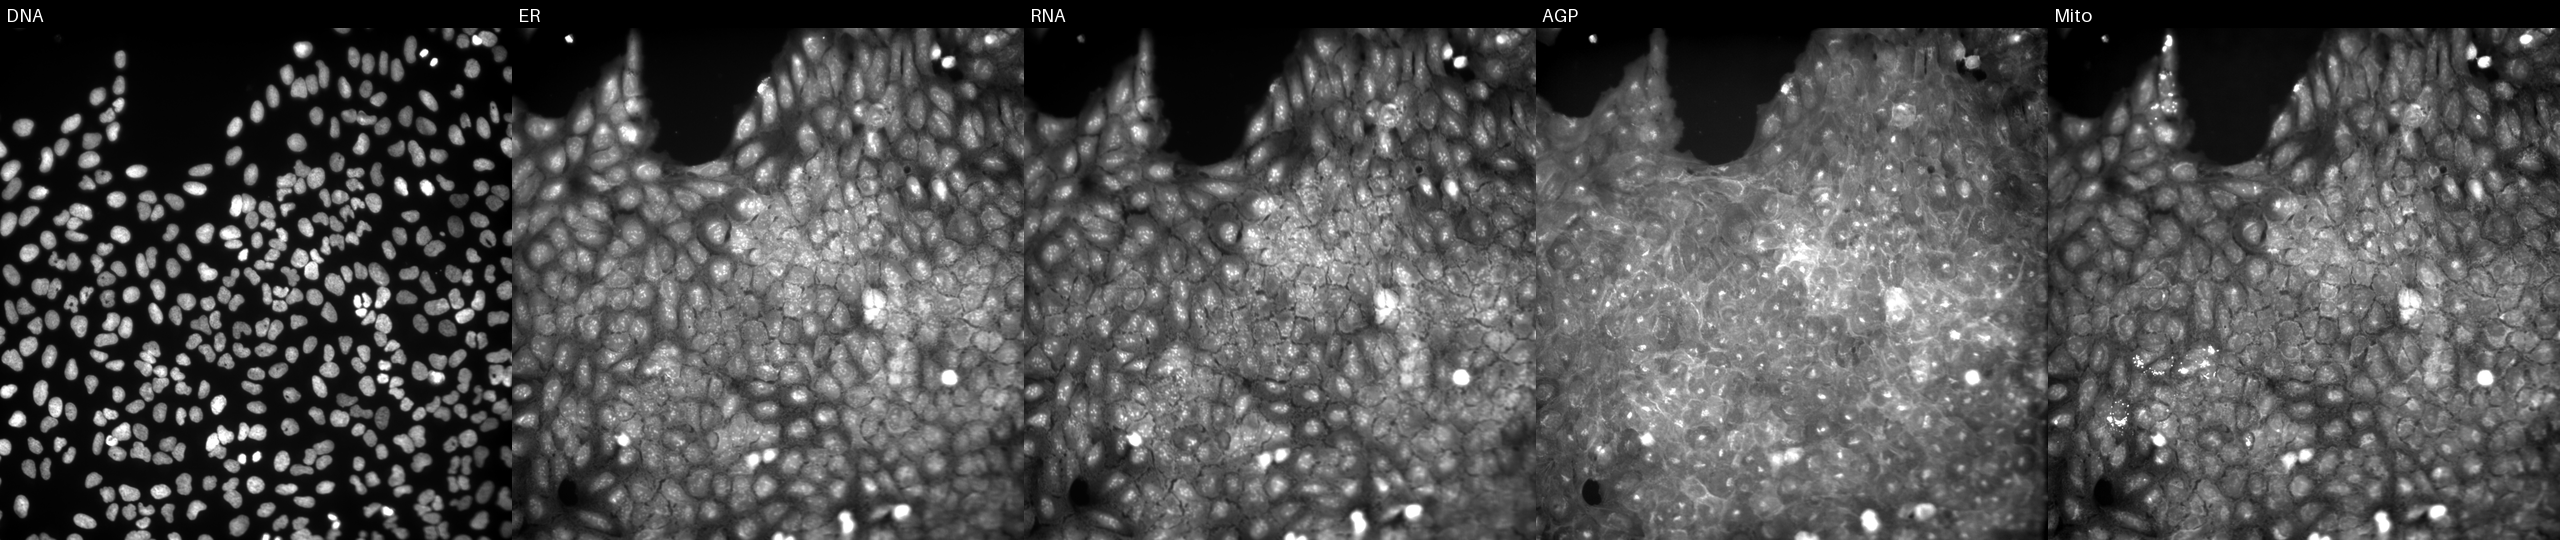
Five-channel Cell Painting image of U2OS cells perturbed with a small-molecule compound (InChIKey ILKUUNWQEODSNT-UHFFFAOYSA-N) (JUMP id JCP2022_035812). Panels show, left to right, DNA, ER, RNA, AGP, and Mito. Source 9, plate GR00003382, well AC36.